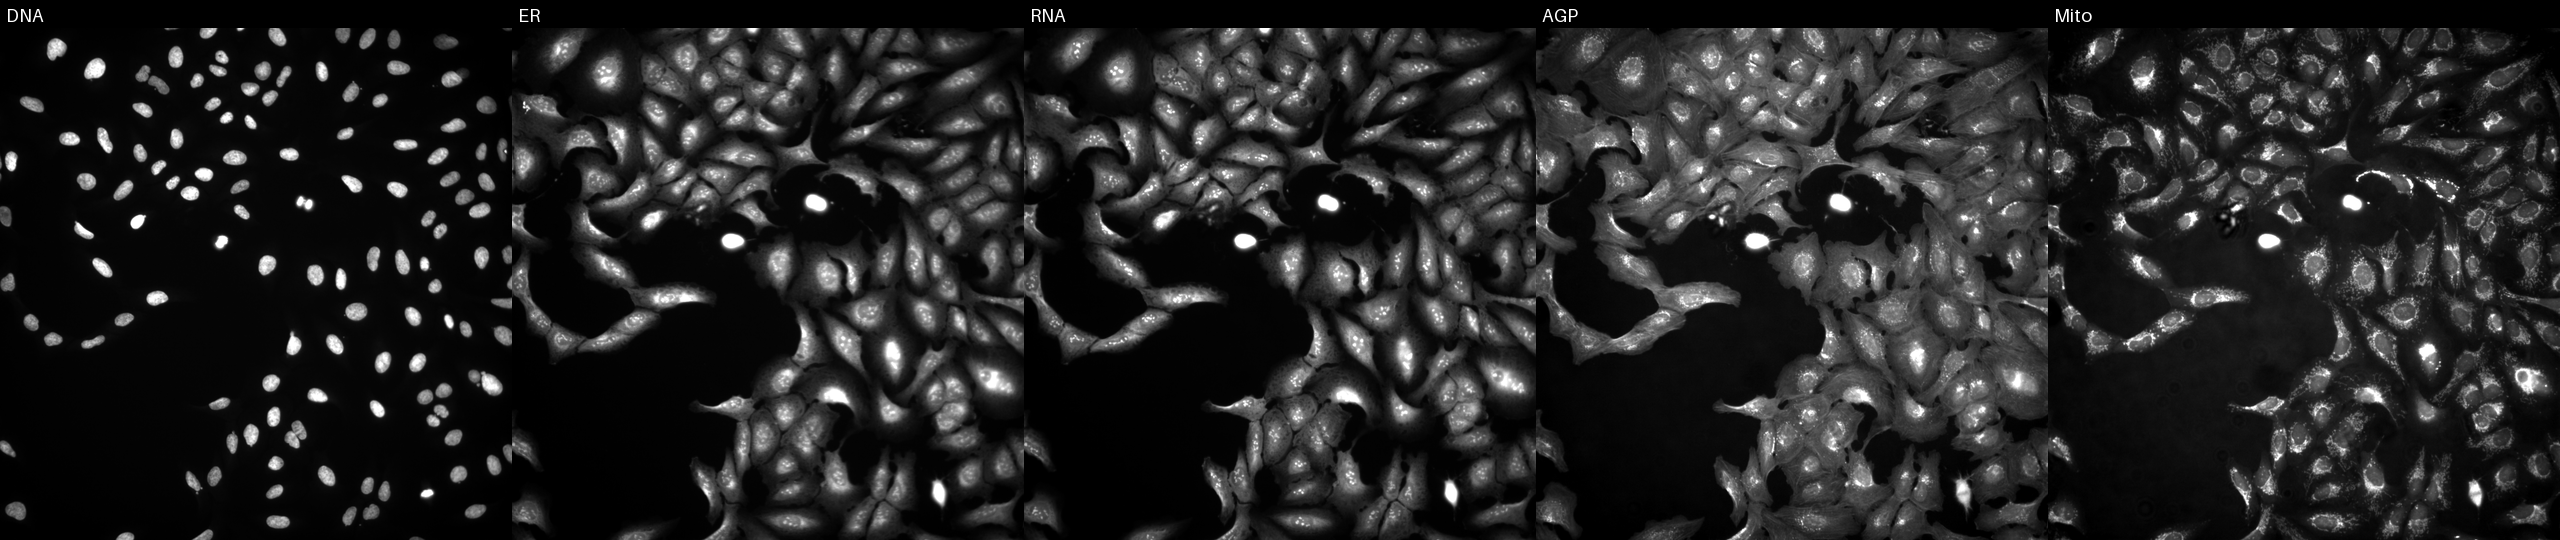
This image strip shows the five Cell Painting channels for a single field of U2OS cells transduced with an ORF construct for DYRK2 (JUMP id JCP2022_914626). From left to right: DNA (nuclei); ER (endoplasmic reticulum); RNA (nucleoli and cytoplasmic RNA); AGP (actin cytoskeleton, Golgi, and plasma membrane); Mito (mitochondria).